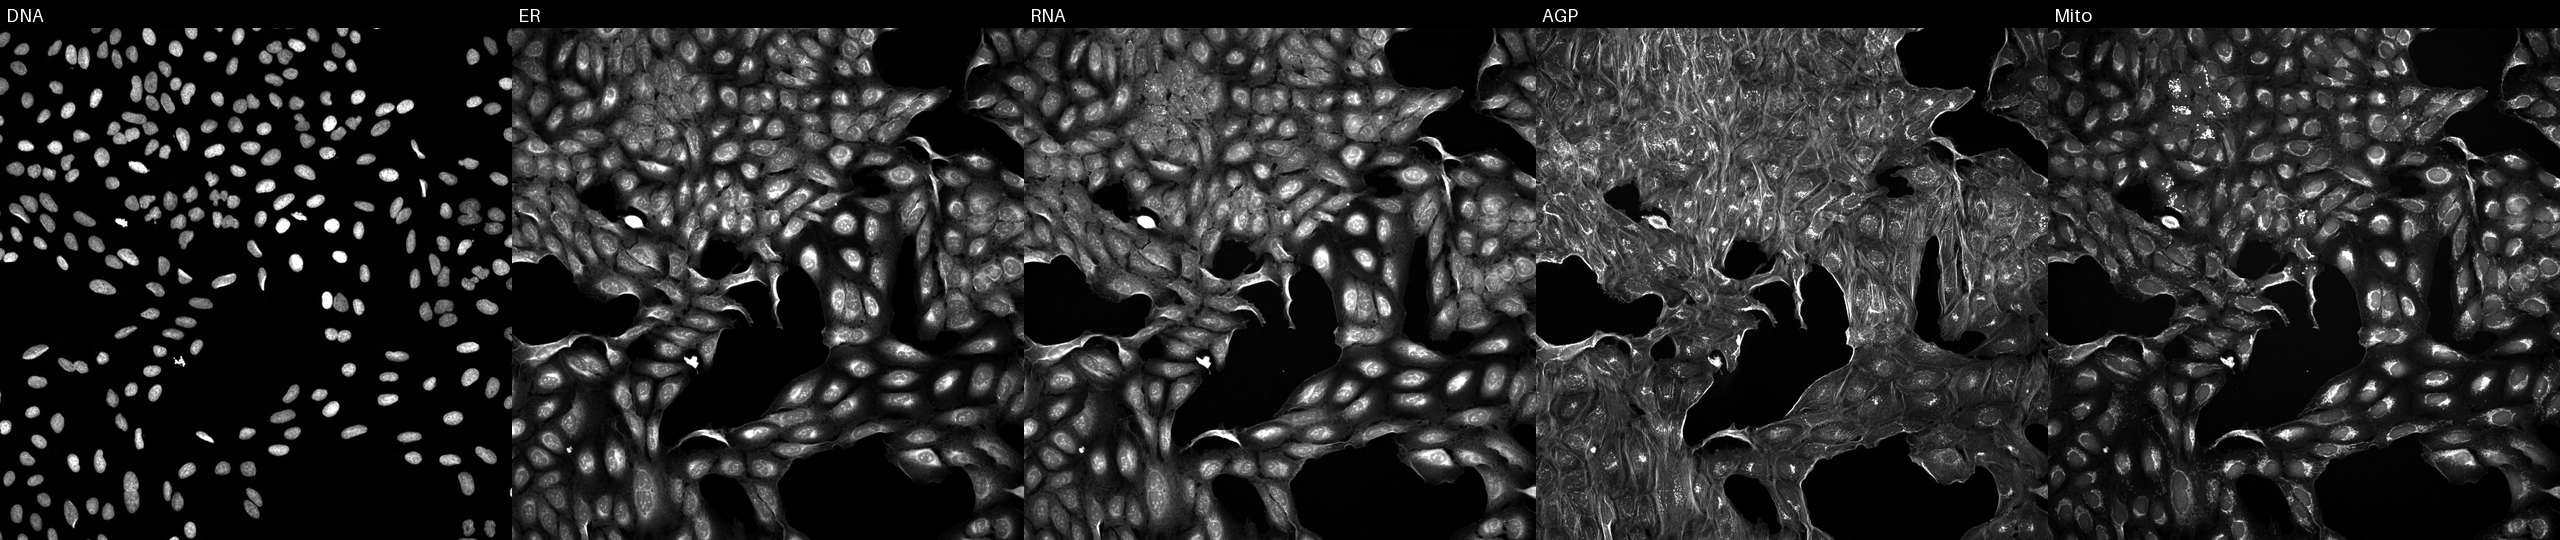
U2OS cells, Cell Painting assay, treated with DMSO vehicle only (negative control). The five panels, left to right, show DNA (nuclei); ER (endoplasmic reticulum); RNA (nucleoli and cytoplasmic RNA); AGP (actin cytoskeleton, Golgi, and plasma membrane); Mito (mitochondria). Each panel is percentile-stretched 16-bit fluorescence. Source 5, plate ACPJUM012, well D18.